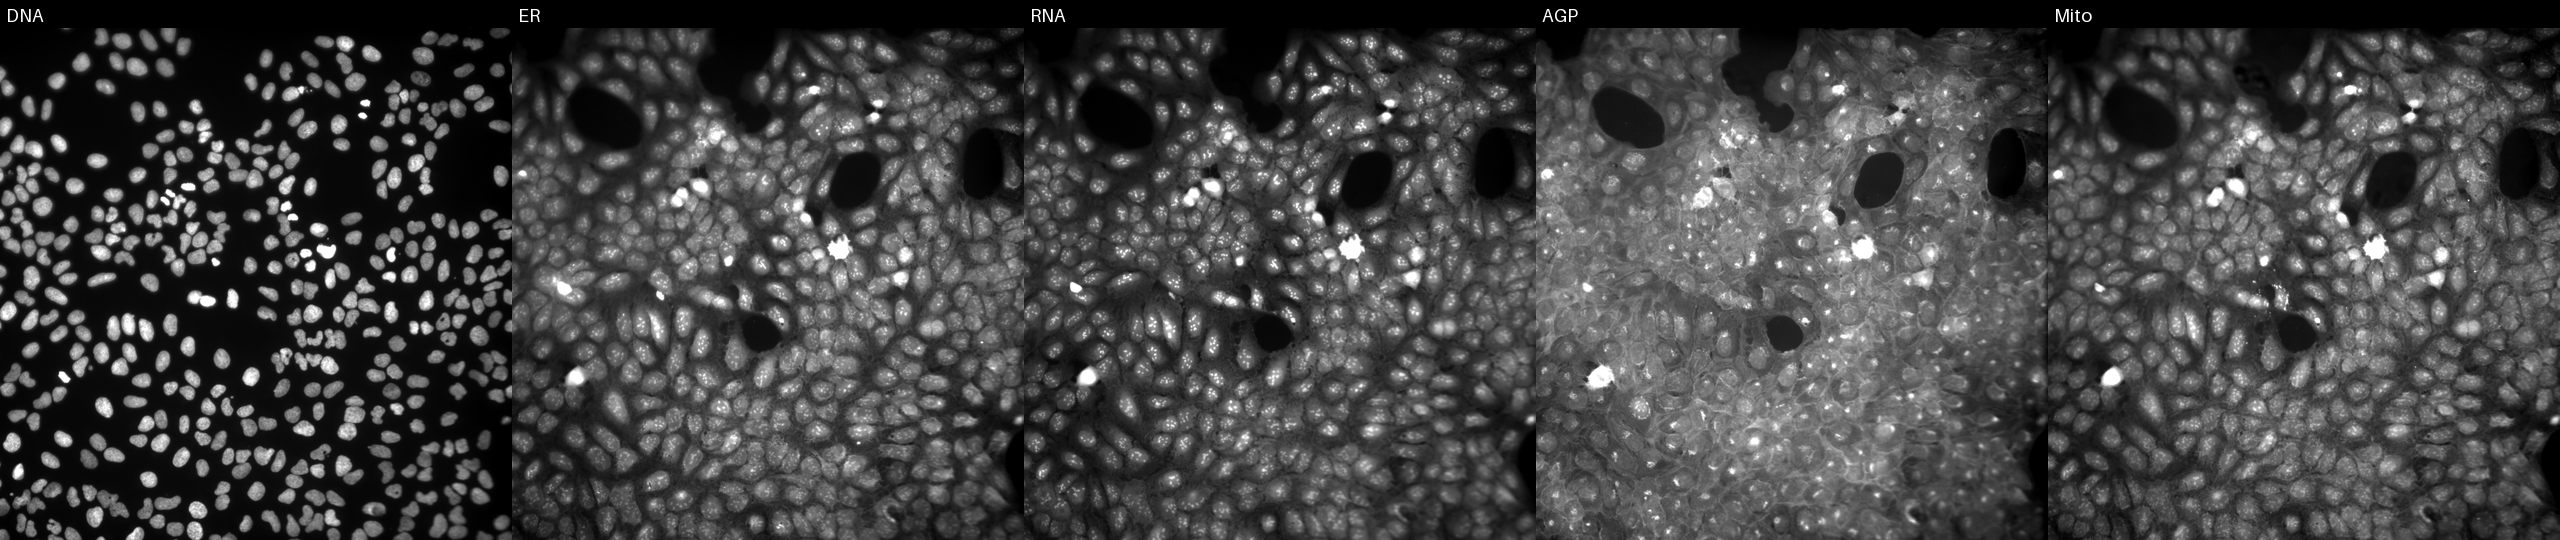
JUMP Cell Painting — COMPOUND plate. U2OS cells exposed to a small-molecule compound (InChIKey CTTUDYDDUBGGSG-UHFFFAOYSA-N) (JUMP id JCP2022_013366). The five panels, left to right, show DNA (nuclei); ER (endoplasmic reticulum); RNA (nucleoli and cytoplasmic RNA); AGP (actin cytoskeleton, Golgi, and plasma membrane); Mito (mitochondria).